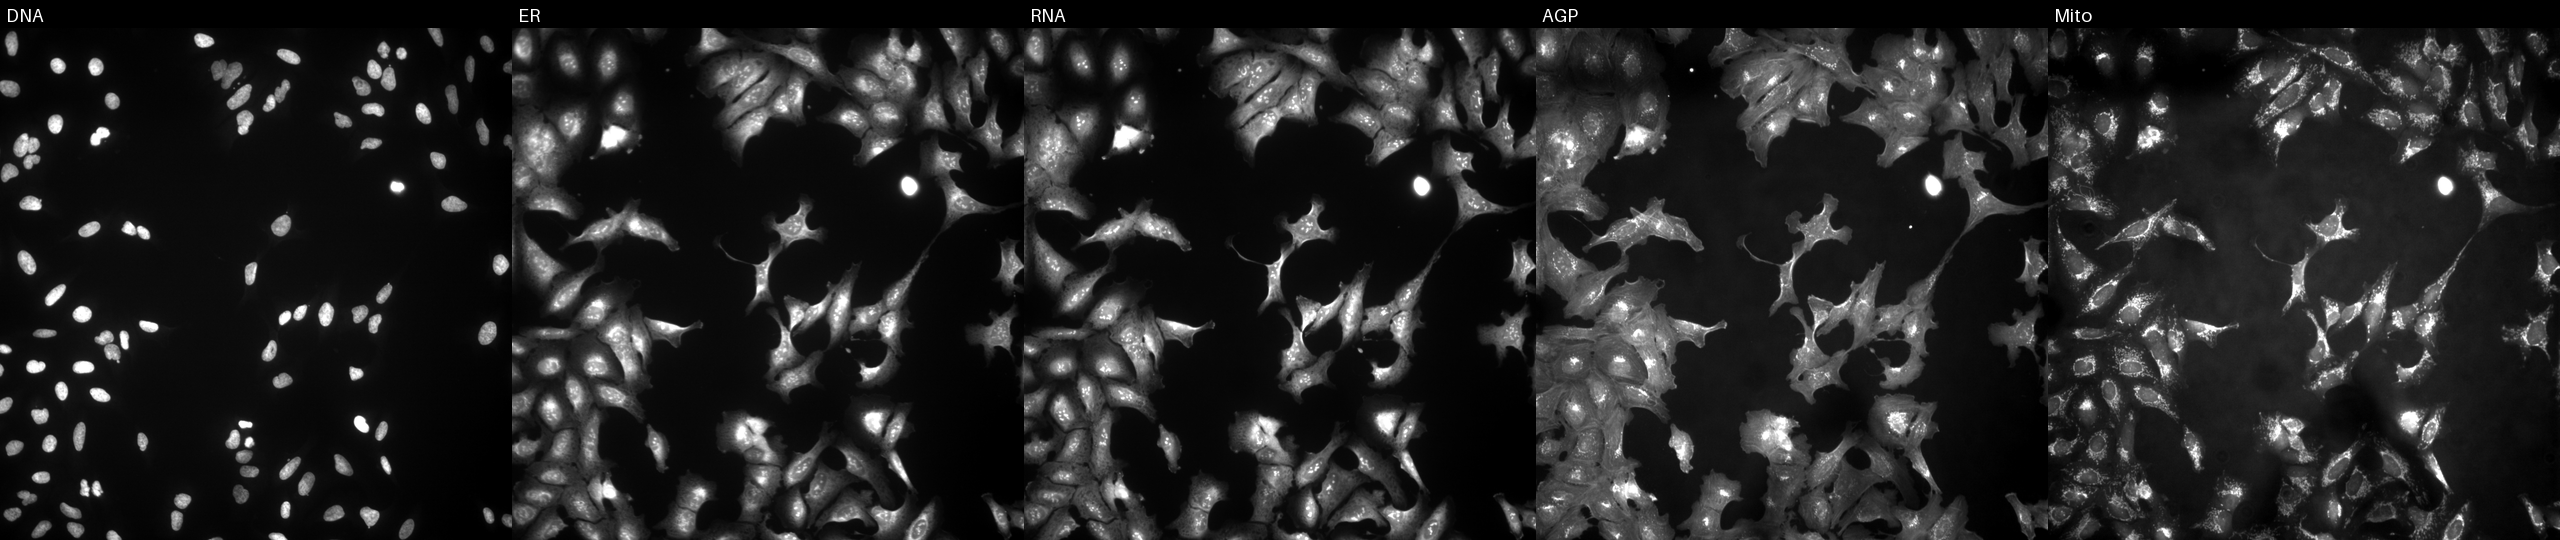
From left to right: DNA (nuclei); ER (endoplasmic reticulum); RNA (nucleoli and cytoplasmic RNA); AGP (actin cytoskeleton, Golgi, and plasma membrane); Mito (mitochondria). U2OS osteosarcoma cells transduced with an ORF construct for WDR4. Cell Painting assay, JUMP-CP dataset.